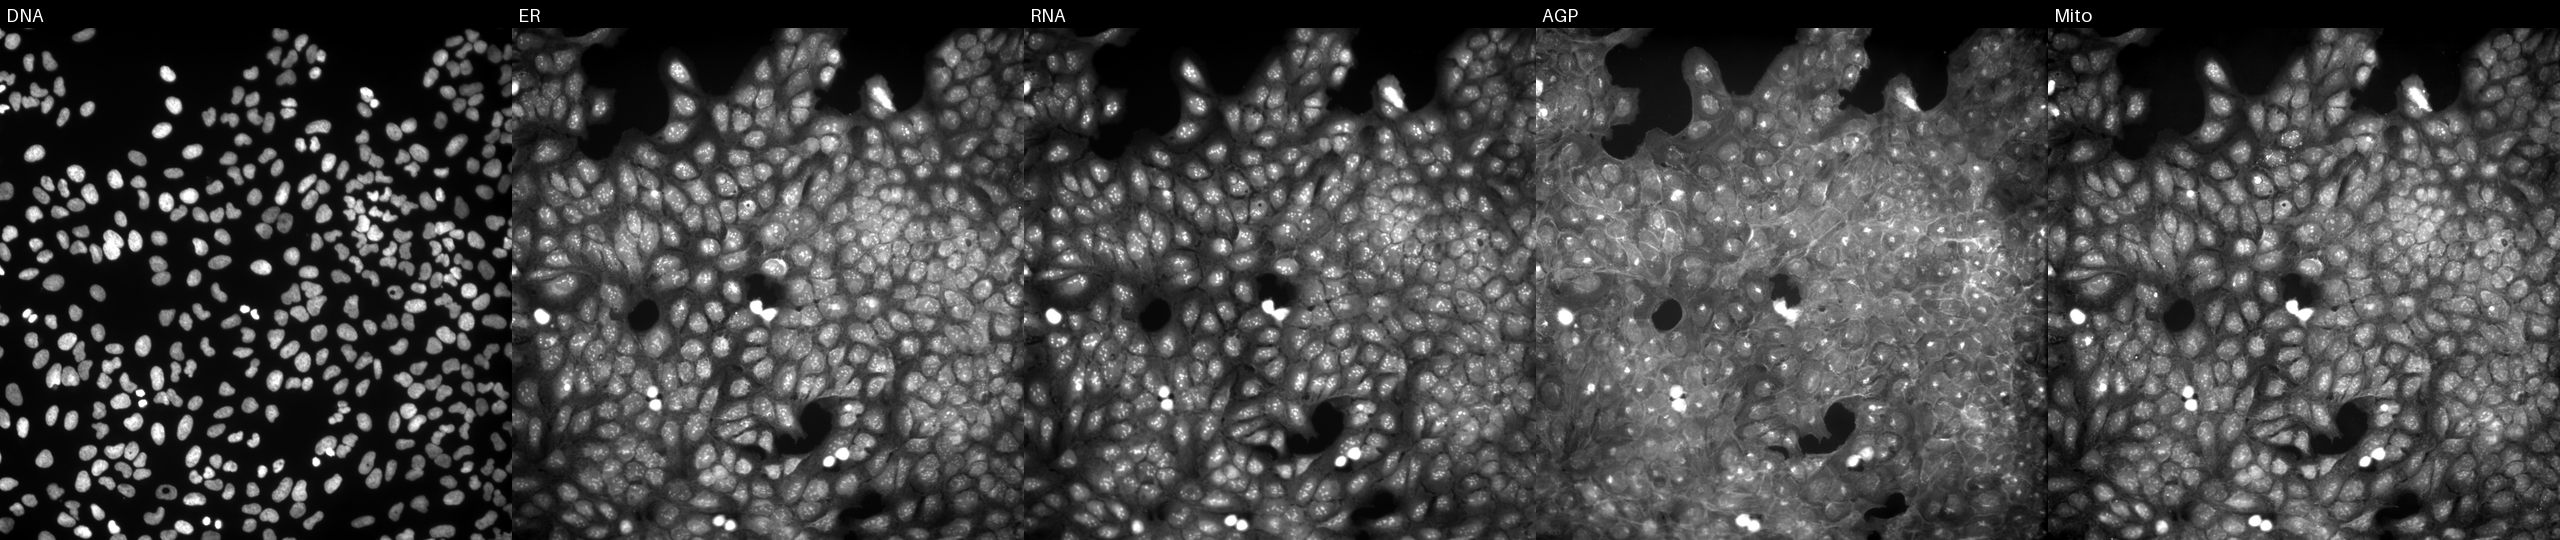
Five-channel Cell Painting image of U2OS cells perturbed with a small-molecule compound (InChIKey FLQKREVCPVXWBI-UHFFFAOYSA-N). Channels (left→right): Hoechst 33342, concanavalin A, SYTO 14, phalloidin and WGA, MitoTracker.